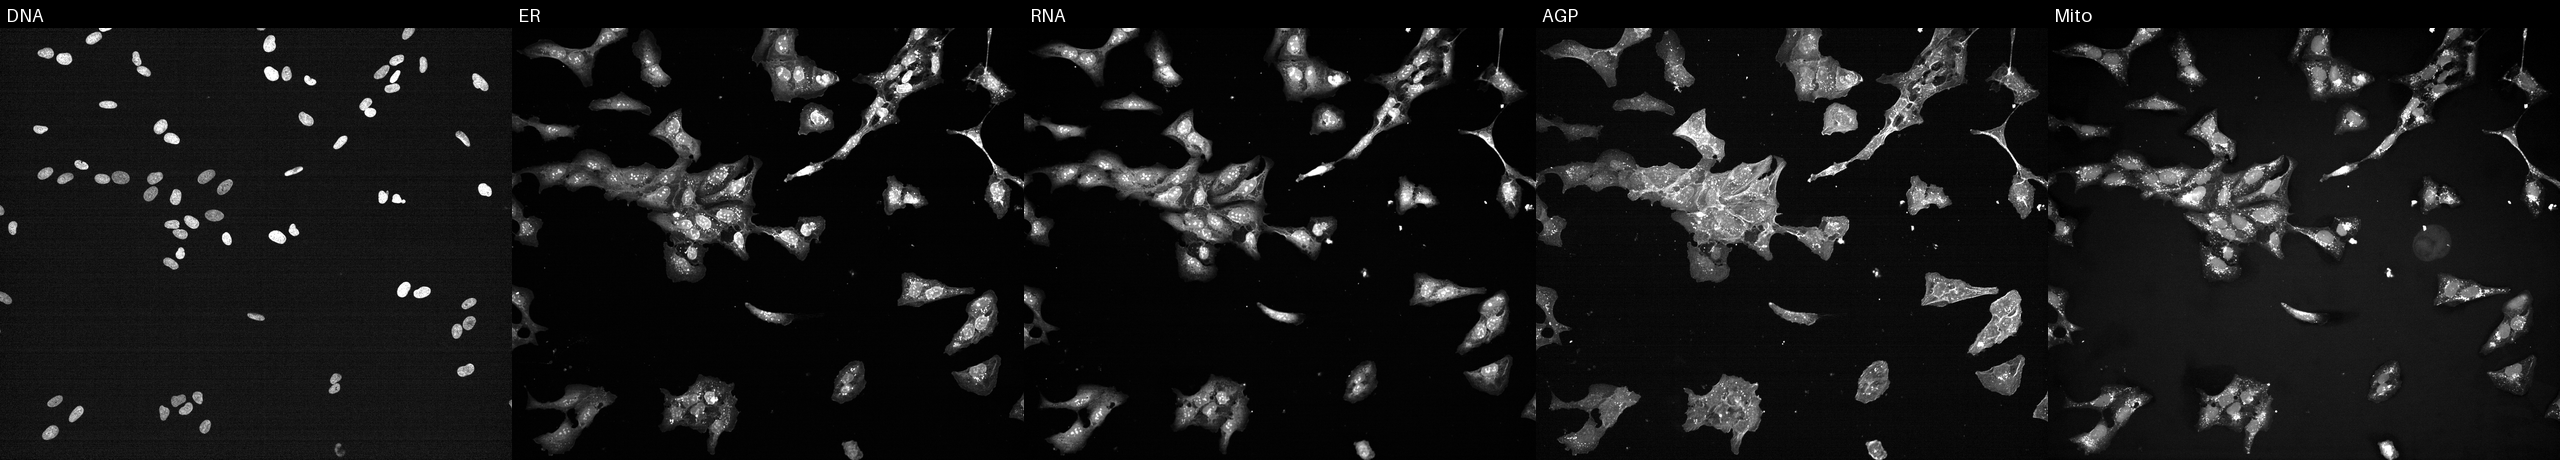
Five-channel Cell Painting image of U2OS cells treated with a small-molecule compound (InChIKey QNRODODTMXCRKU-UHFFFAOYSA-N). From left to right: Hoechst 33342, concanavalin A, SYTO 14, phalloidin and WGA, MitoTracker. Source 7, plate CP2-SC1-25, well O13.